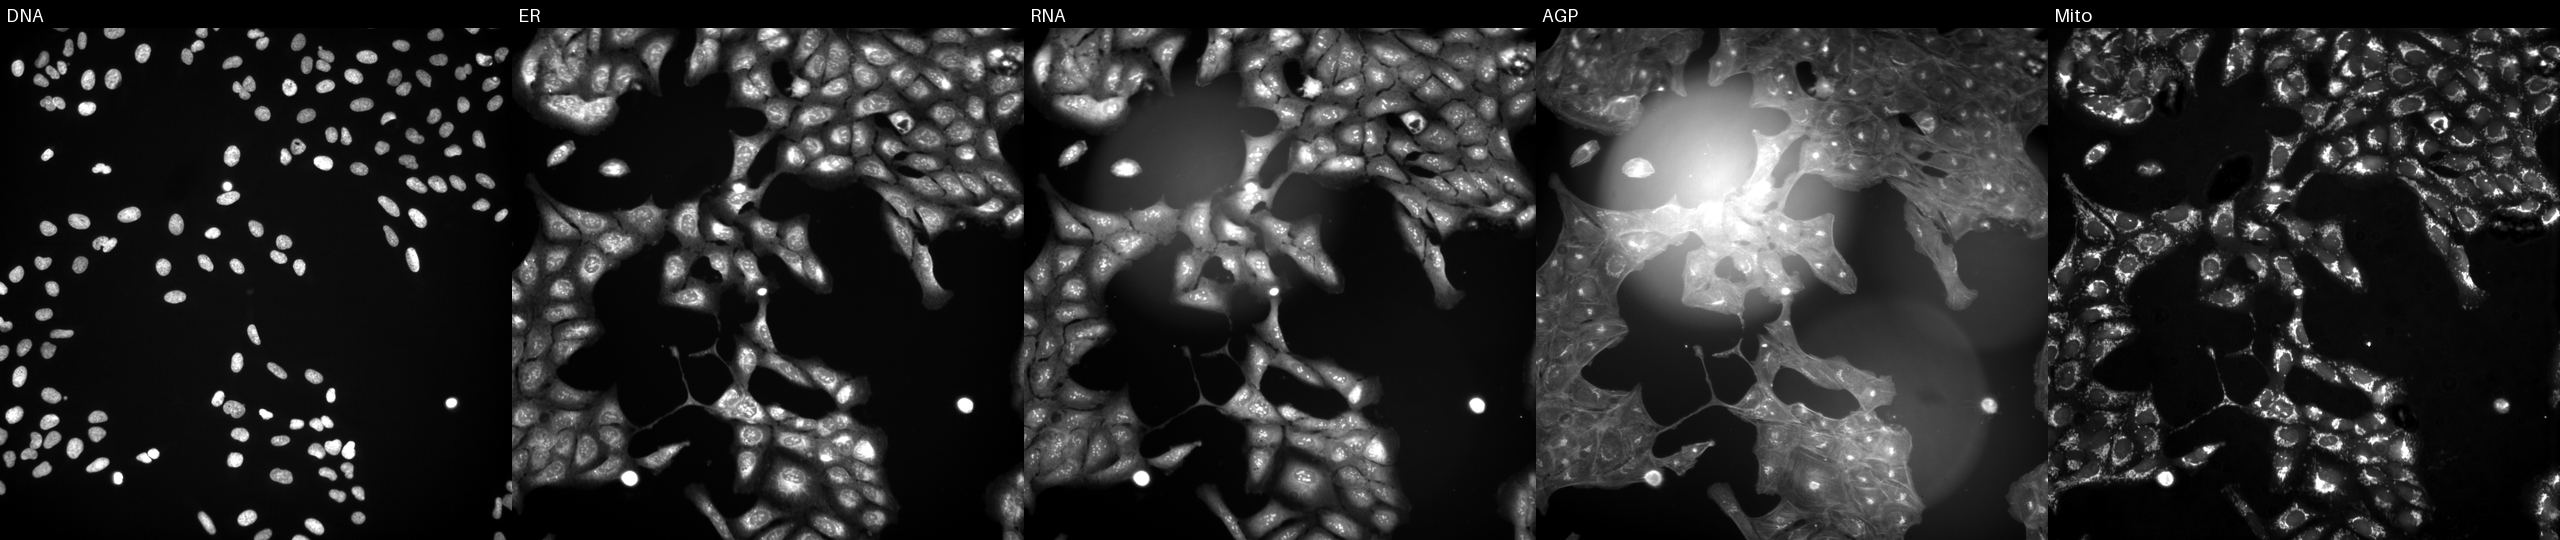
JUMP Cell Painting — TARGET2 plate. U2OS cells perturbed with a small-molecule compound (InChIKey CDJNNOJINJAXPV-UHFFFAOYSA-N) (JUMP id JCP2022_010382). Channels (left→right): Hoechst 33342, concanavalin A, SYTO 14, phalloidin and WGA, MitoTracker.